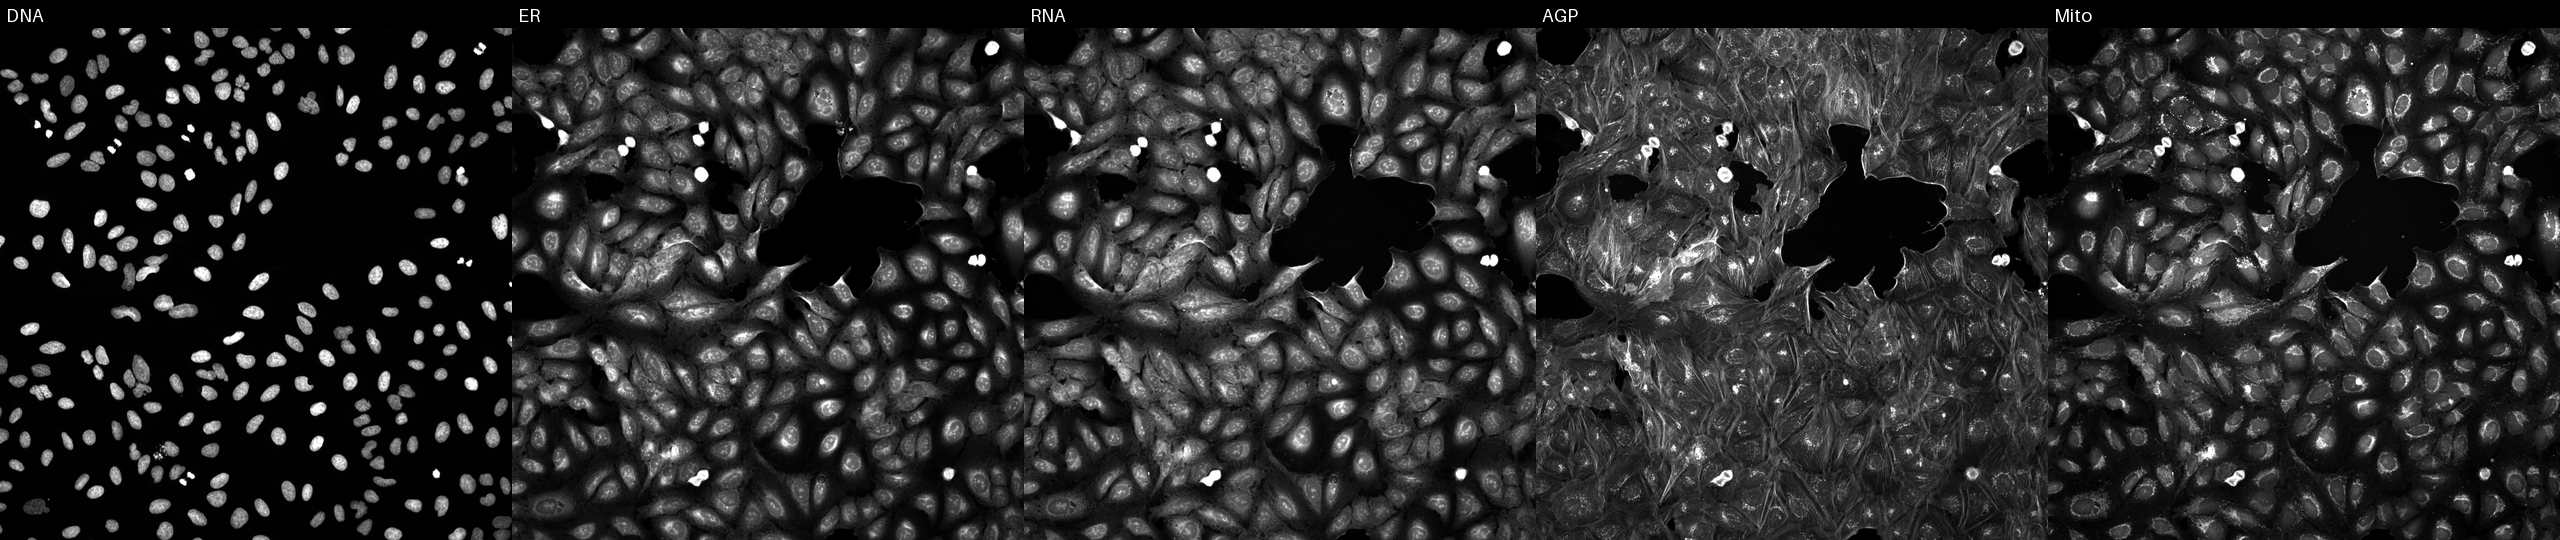
Channels (left→right): DNA (nuclei); ER (endoplasmic reticulum); RNA (nucleoli and cytoplasmic RNA); AGP (actin cytoskeleton, Golgi, and plasma membrane); Mito (mitochondria). U2OS osteosarcoma cells perturbed with a small-molecule compound (InChIKey QIHBWVVVRYYYRO-UHFFFAOYSA-N) (JUMP id JCP2022_073628). Cell Painting assay, JUMP-CP dataset. Source 5, plate ACPJUM032, well H16.